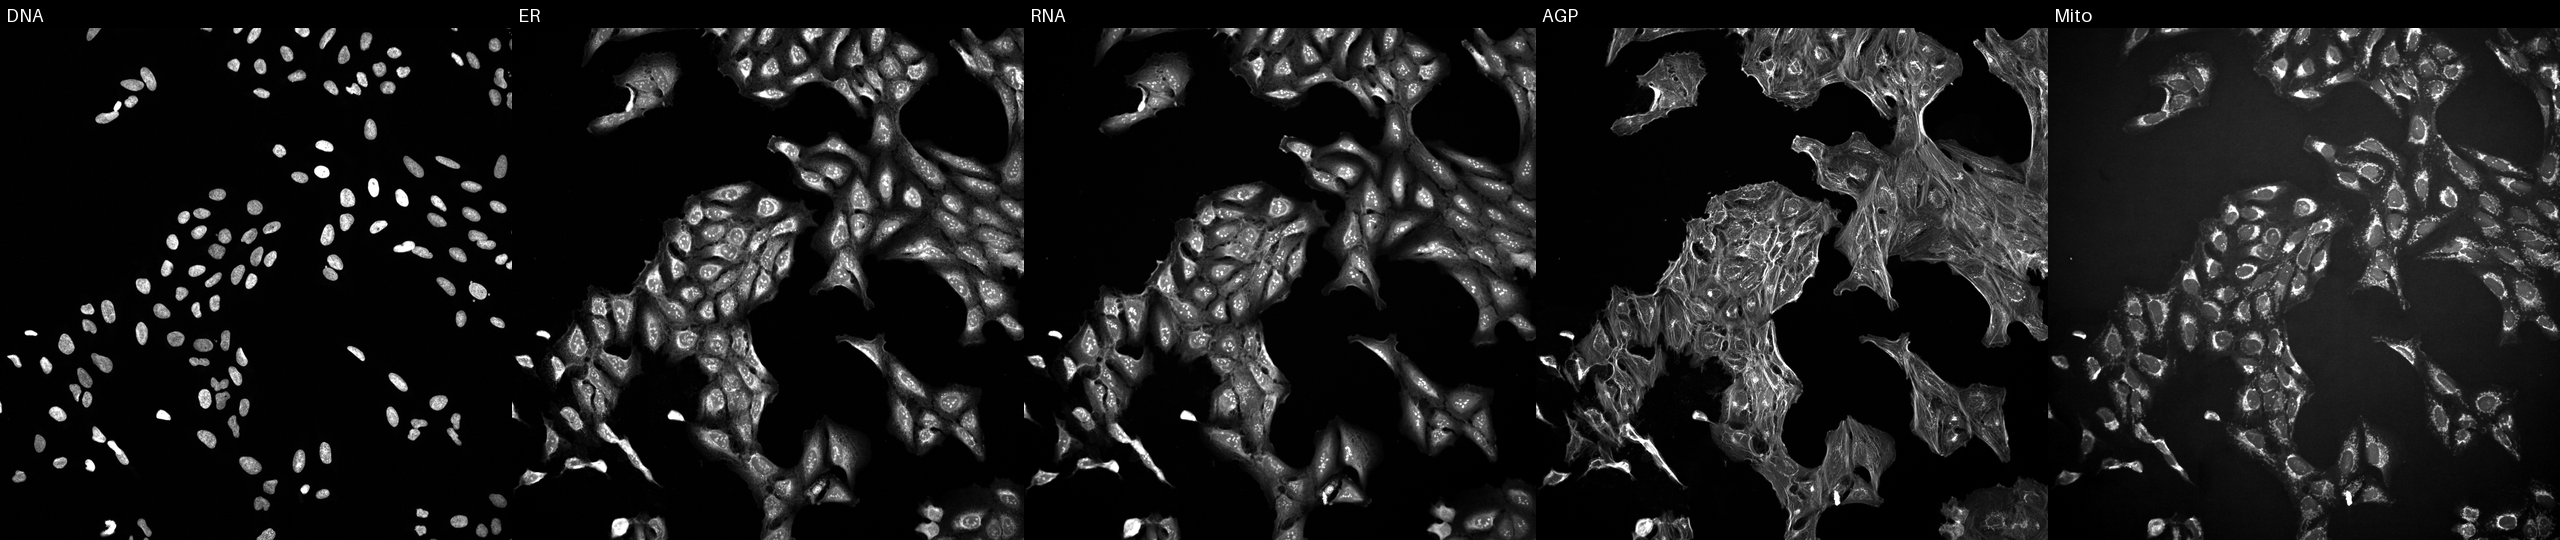
U2OS cells, Cell Painting assay, treated with DMSO vehicle only (negative control). The five panels, left to right, show DNA (nuclei); ER (endoplasmic reticulum); RNA (nucleoli and cytoplasmic RNA); AGP (actin cytoskeleton, Golgi, and plasma membrane); Mito (mitochondria). Each panel is percentile-stretched 16-bit fluorescence. Source 10, plate Dest210727-153003, well G04.